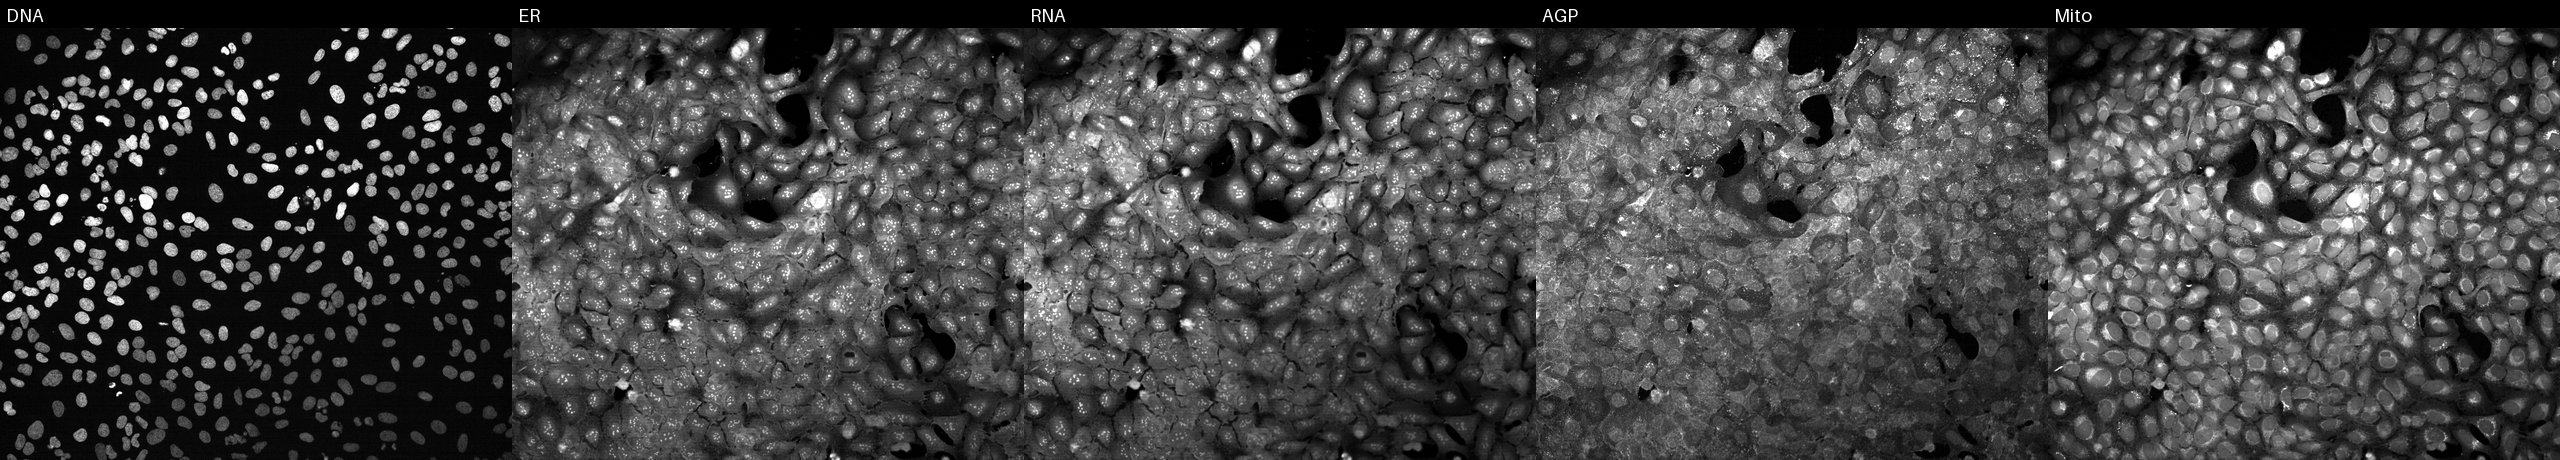
Five-channel Cell Painting image of U2OS cells following CRISPR knockout of RHOU. Panels show, left to right, DNA (nuclei); ER (endoplasmic reticulum); RNA (nucleoli and cytoplasmic RNA); AGP (actin cytoskeleton, Golgi, and plasma membrane); Mito (mitochondria).